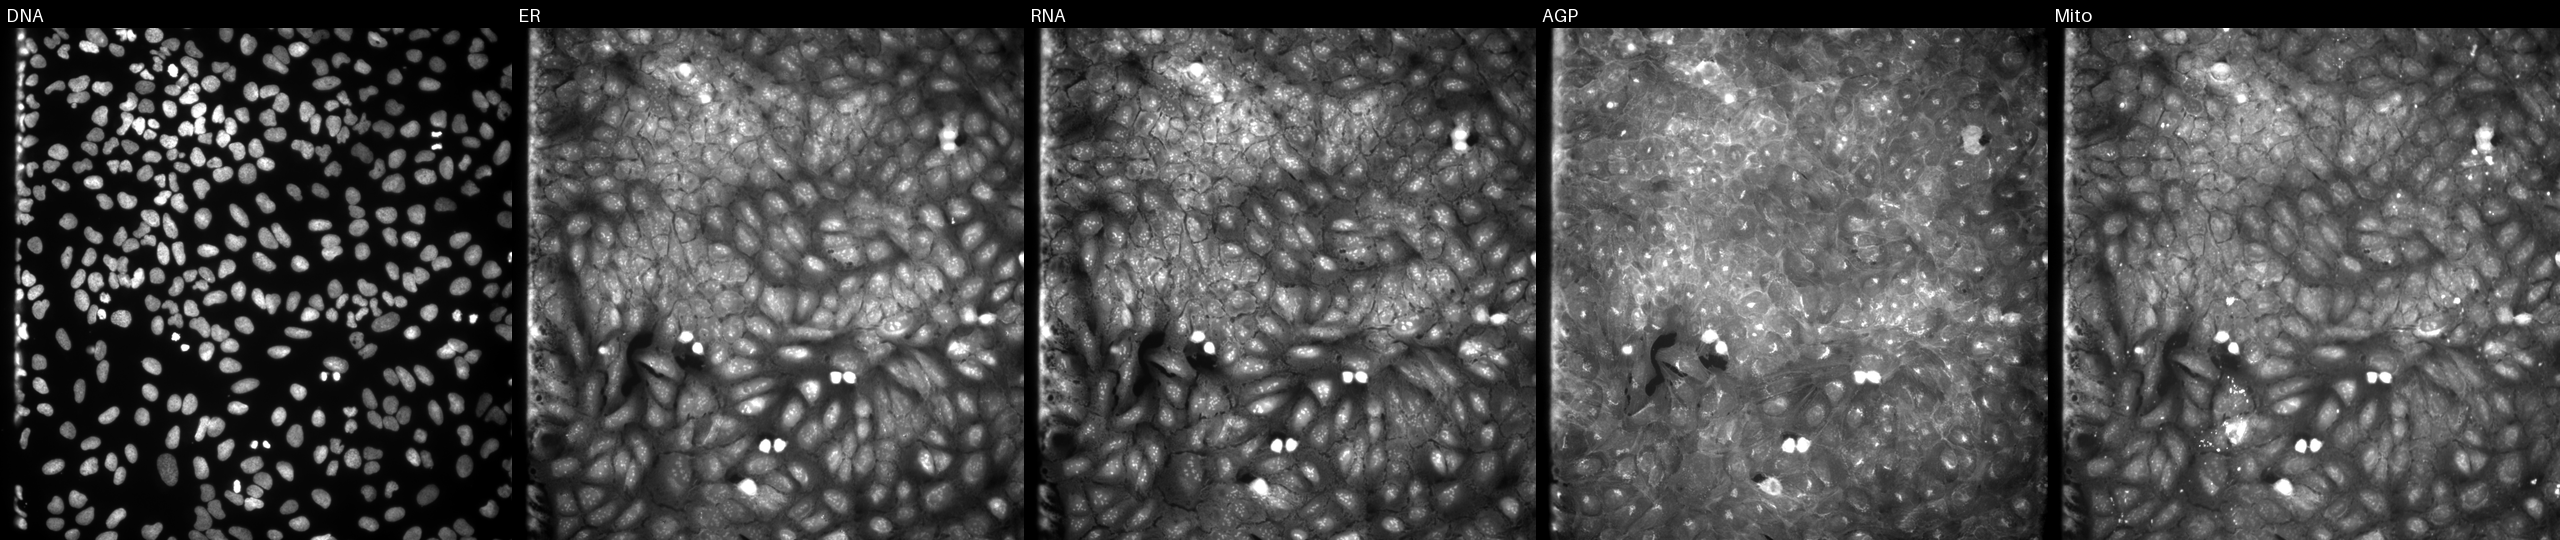
Five-channel Cell Painting image of U2OS cells perturbed with a small-molecule compound (InChIKey LPJUVMOAYGLXFX-UHFFFAOYSA-N). The five panels, left to right, show DNA, ER, RNA, AGP, and Mito.